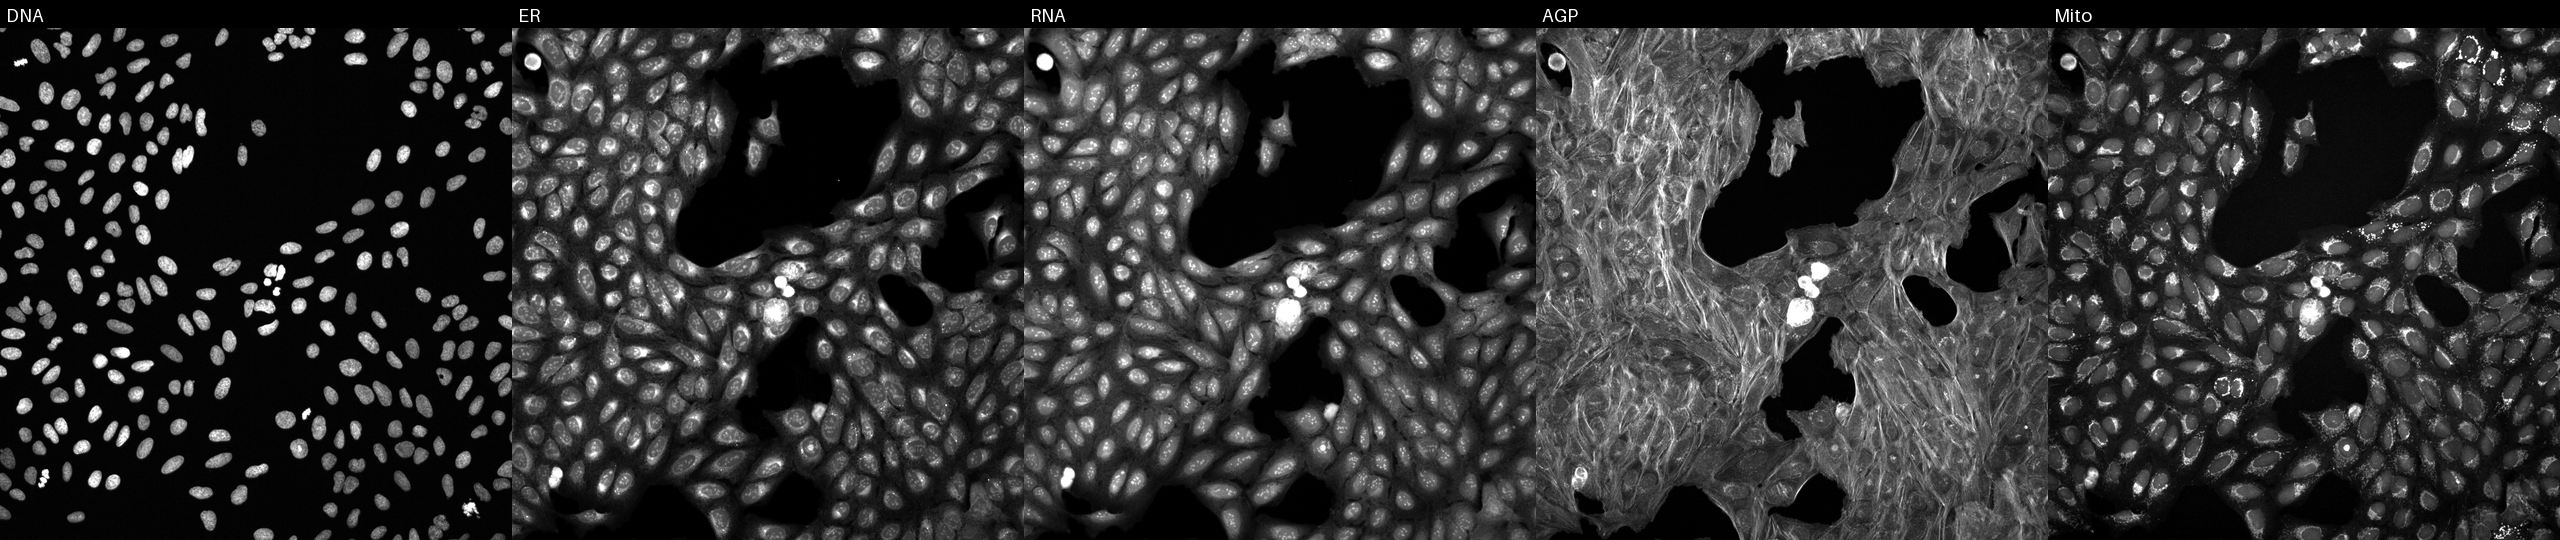
High-content fluorescence microscopy (Cell Painting). Cell line: U2OS. Perturbation: perturbed with a small-molecule compound (InChIKey QGWUAAMSGICMGU-UHFFFAOYSA-N) (JUMP id JCP2022_073351). The five panels, left to right, show DNA (nuclei); ER (endoplasmic reticulum); RNA (nucleoli and cytoplasmic RNA); AGP (actin cytoskeleton, Golgi, and plasma membrane); Mito (mitochondria).